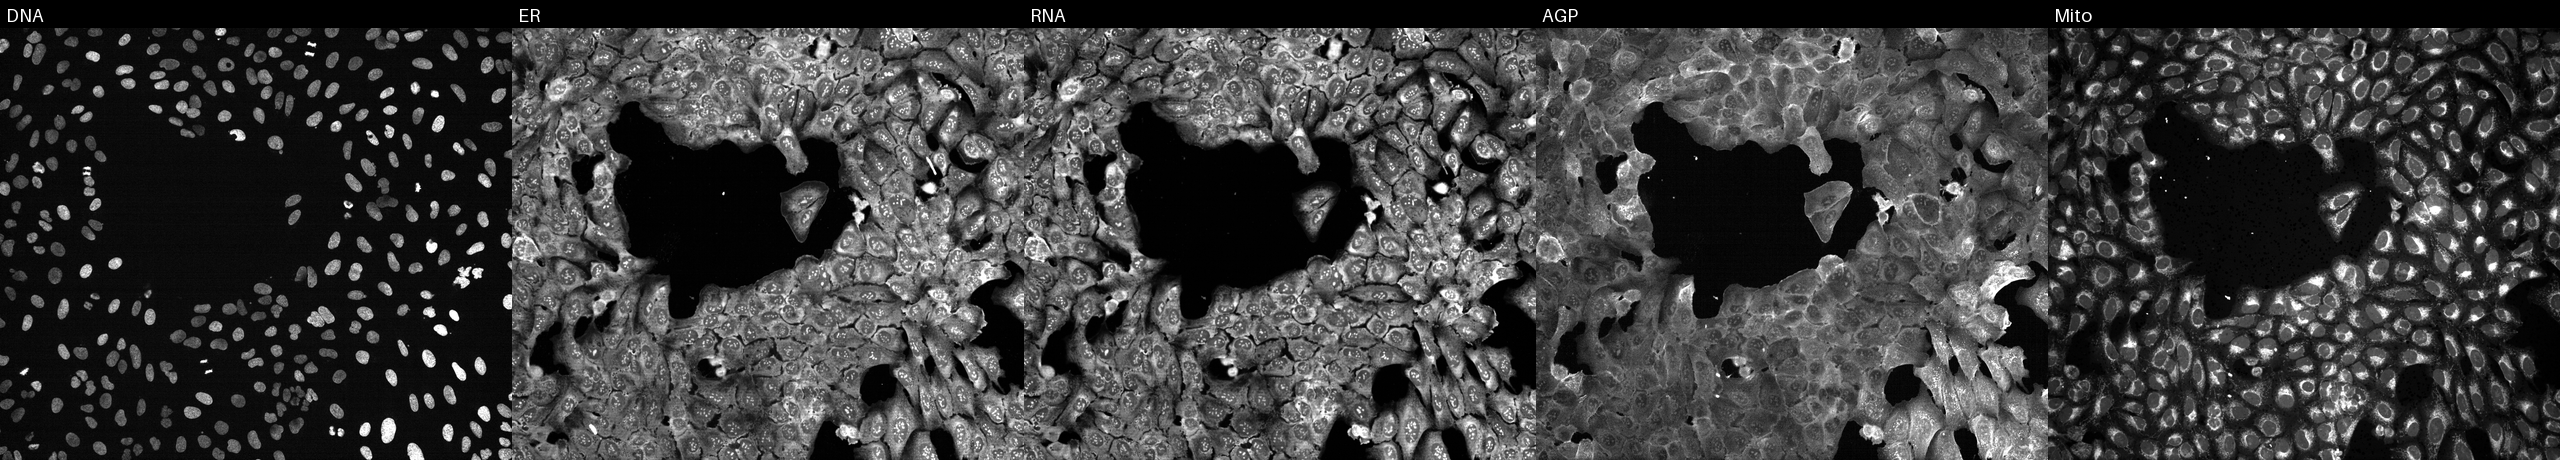
U2OS cells, Cell Painting assay, CRISPR-edited to disrupt ACSL4. The five panels, left to right, show Hoechst 33342, concanavalin A, SYTO 14, phalloidin and WGA, MitoTracker. Each panel is percentile-stretched 16-bit fluorescence. Source 13, plate CP-CC9-R2-01, well D07.